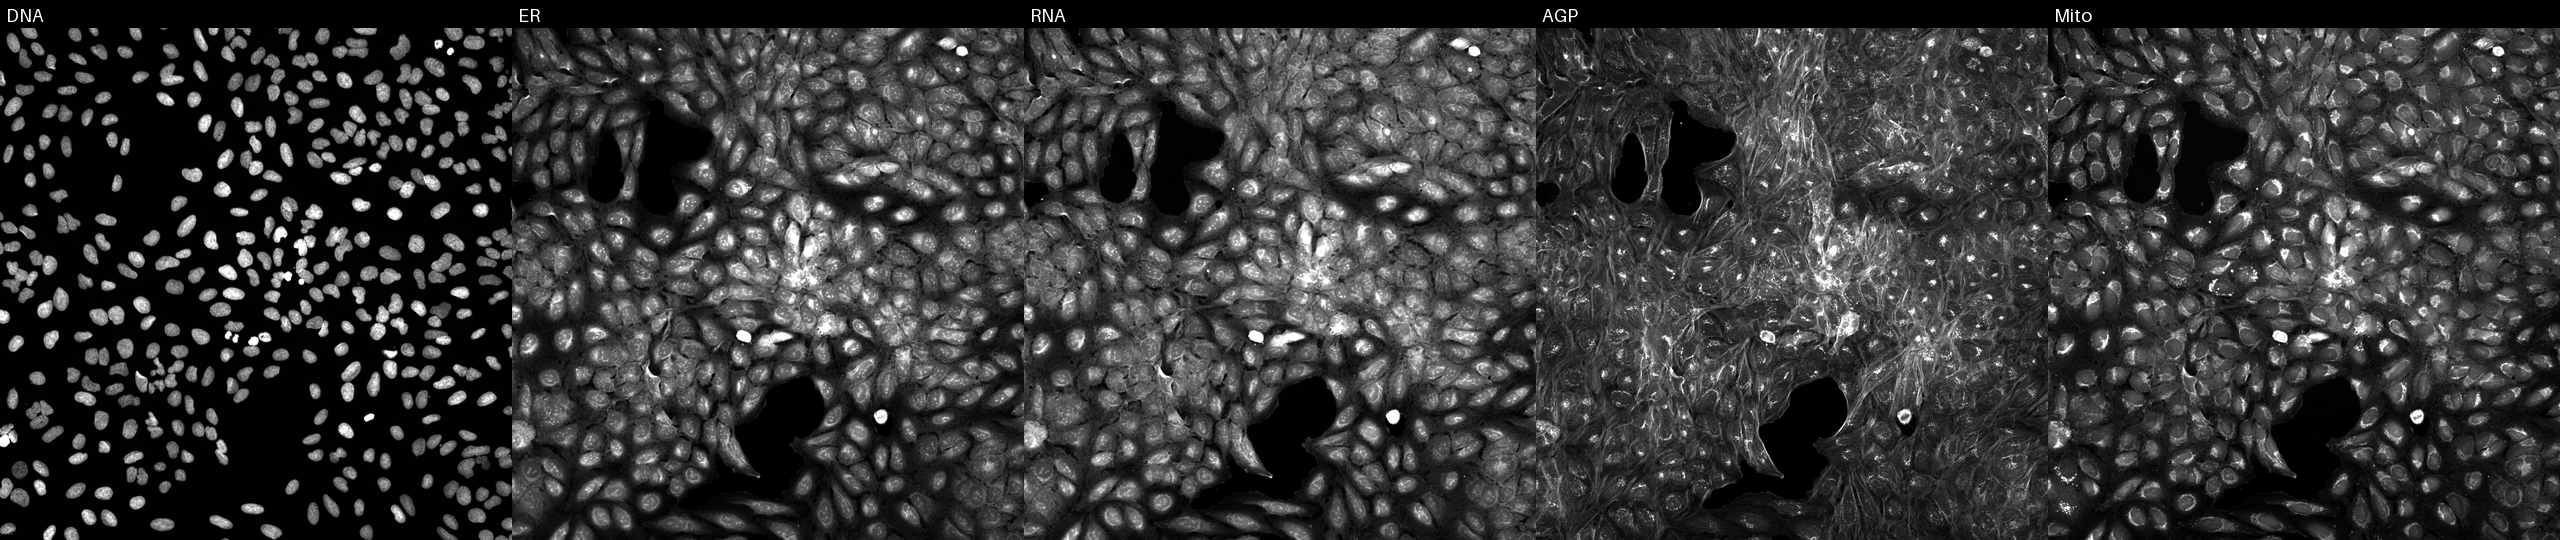
This image strip shows the five Cell Painting channels for a single field of U2OS cells perturbed with a small-molecule compound (InChIKey UNXDWCVPQGZKDW-UHFFFAOYSA-N). Panels show, left to right, DNA (nuclei); ER (endoplasmic reticulum); RNA (nucleoli and cytoplasmic RNA); AGP (actin cytoskeleton, Golgi, and plasma membrane); Mito (mitochondria).